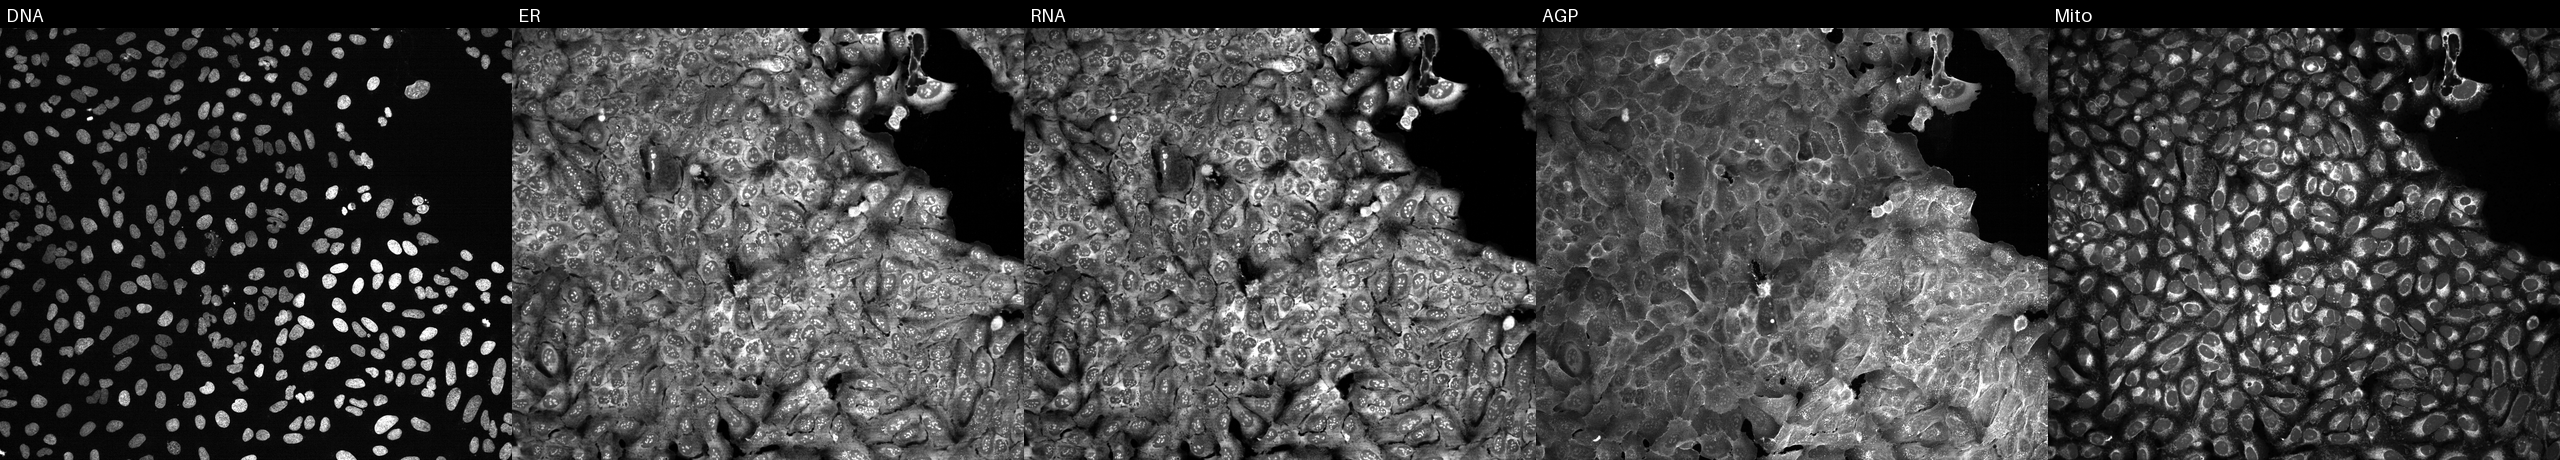
Five-channel Cell Painting image of U2OS cells CRISPR-edited to disrupt ZBTB2 (JUMP id JCP2022_807751). The five panels, left to right, show Hoechst 33342, concanavalin A, SYTO 14, phalloidin and WGA, MitoTracker.